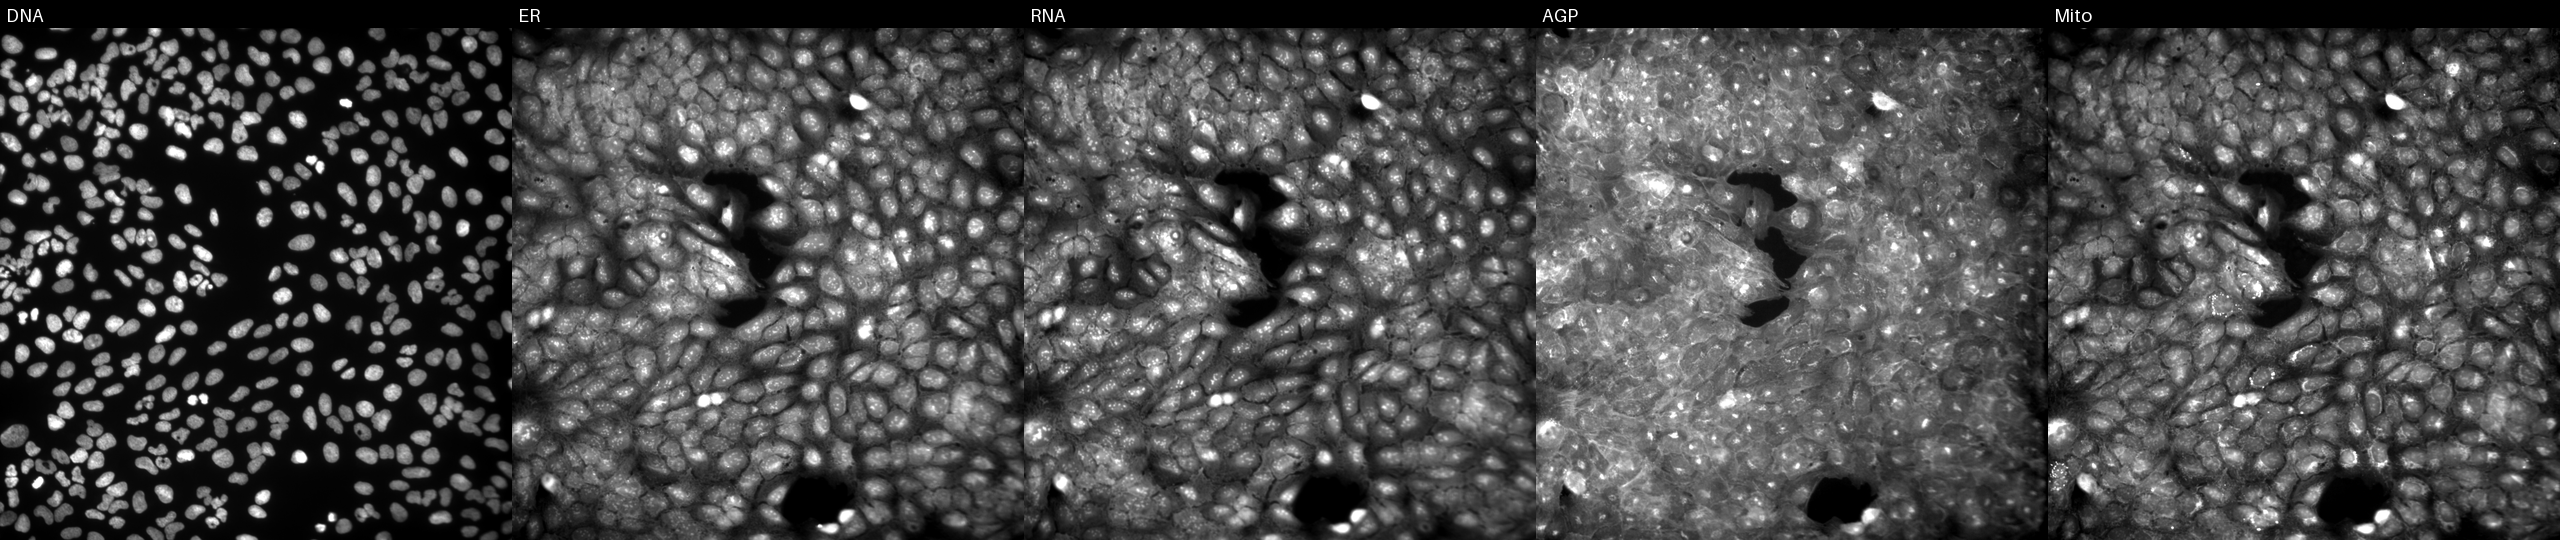
Five-channel Cell Painting image of U2OS cells exposed to a small-molecule compound (InChIKey ZKMFIOCLFNQKNP-UHFFFAOYSA-N). The five panels, left to right, show DNA (nuclei); ER (endoplasmic reticulum); RNA (nucleoli and cytoplasmic RNA); AGP (actin cytoskeleton, Golgi, and plasma membrane); Mito (mitochondria).